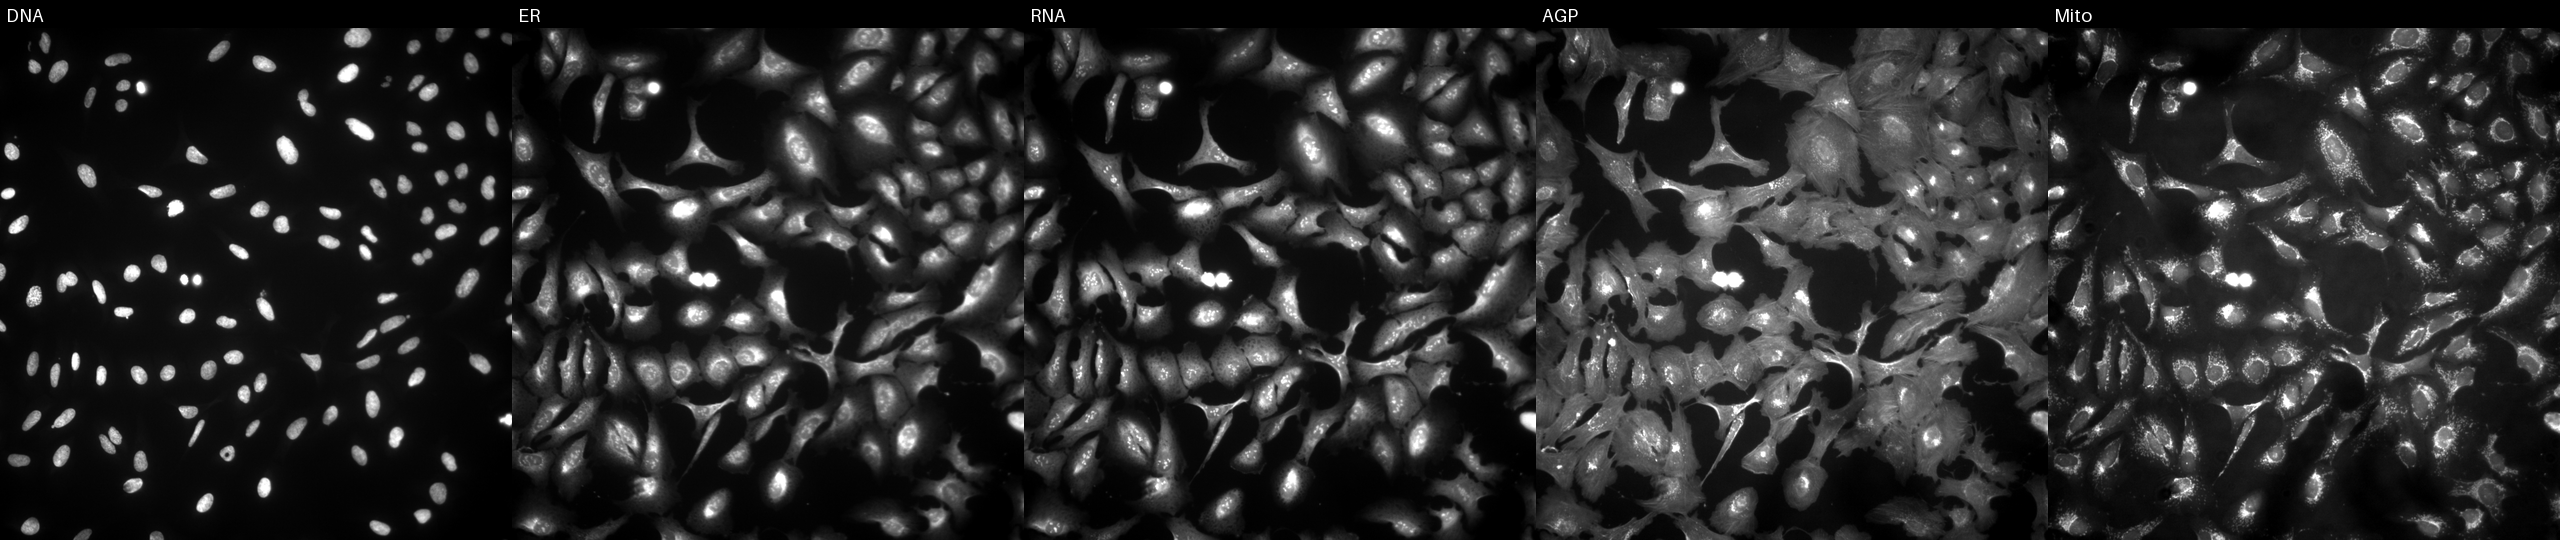
U2OS cells, Cell Painting assay, transduced with an ORF construct for EFS (JUMP id JCP2022_902228). Channels (left→right): DNA (nuclei); ER (endoplasmic reticulum); RNA (nucleoli and cytoplasmic RNA); AGP (actin cytoskeleton, Golgi, and plasma membrane); Mito (mitochondria). Each panel is percentile-stretched 16-bit fluorescence.